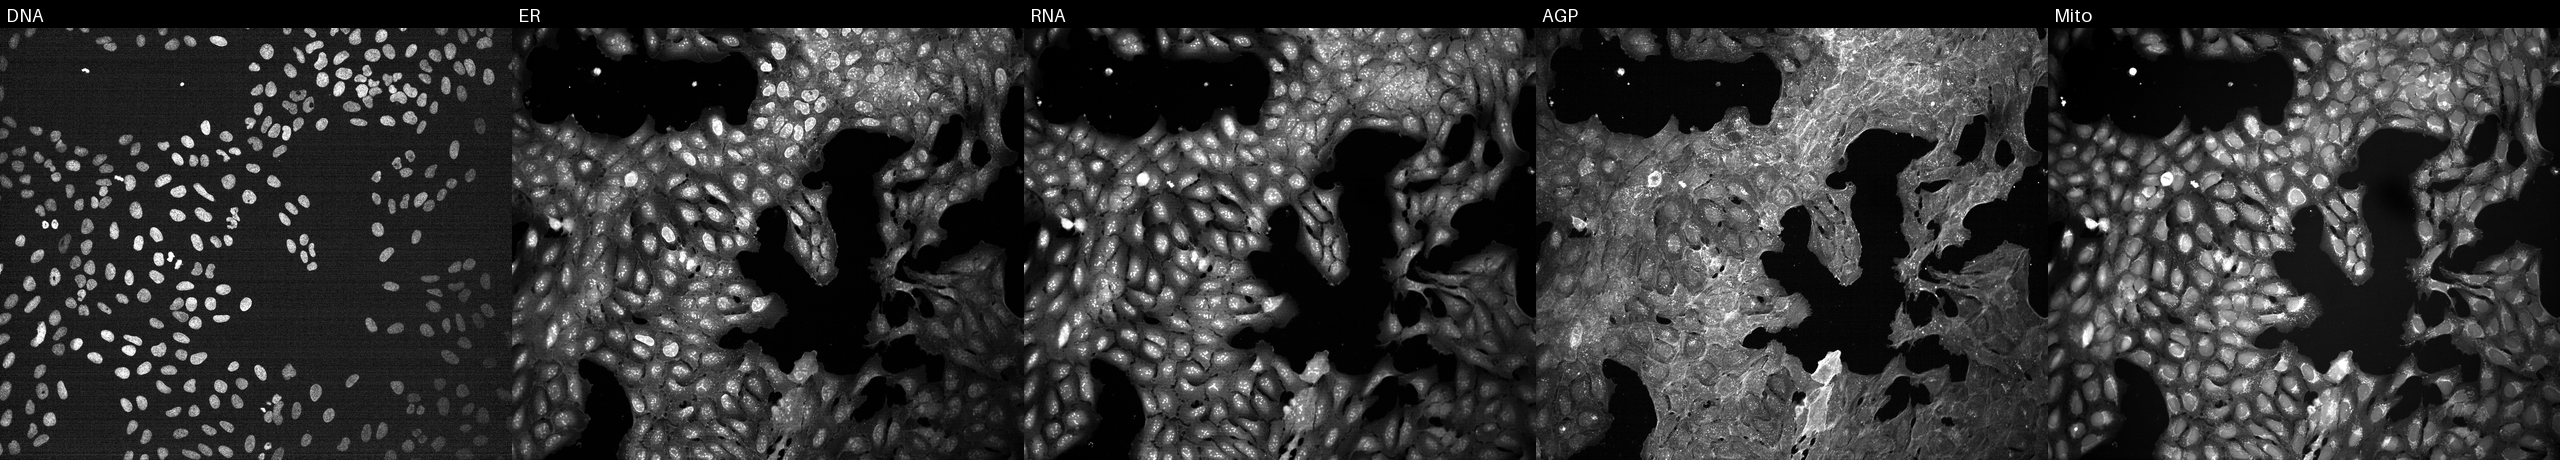
Five-channel Cell Painting image of U2OS cells perturbed with a small-molecule compound (InChIKey NYNZQNWKBKUAII-UHFFFAOYSA-N) (JUMP id JCP2022_062184). From left to right: DNA (nuclei); ER (endoplasmic reticulum); RNA (nucleoli and cytoplasmic RNA); AGP (actin cytoskeleton, Golgi, and plasma membrane); Mito (mitochondria). Source 7, plate CP1-SC1-25, well O21.